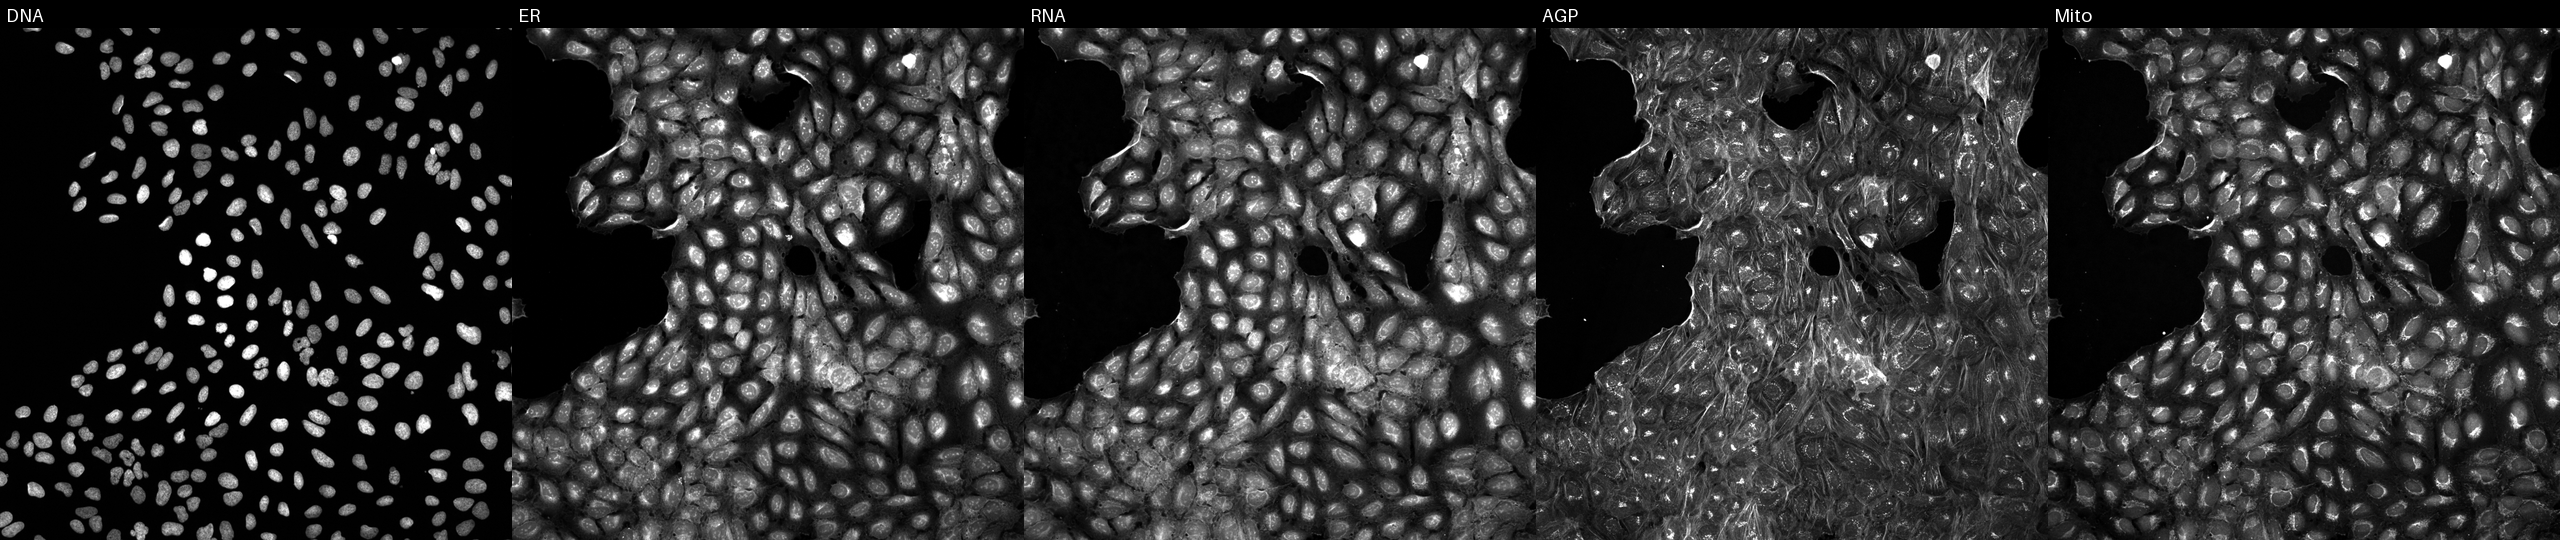
JUMP Cell Painting — COMPOUND plate. U2OS cells exposed to a small-molecule compound (JUMP id JCP2022_062605). Channels (left→right): DNA (nuclei); ER (endoplasmic reticulum); RNA (nucleoli and cytoplasmic RNA); AGP (actin cytoskeleton, Golgi, and plasma membrane); Mito (mitochondria).